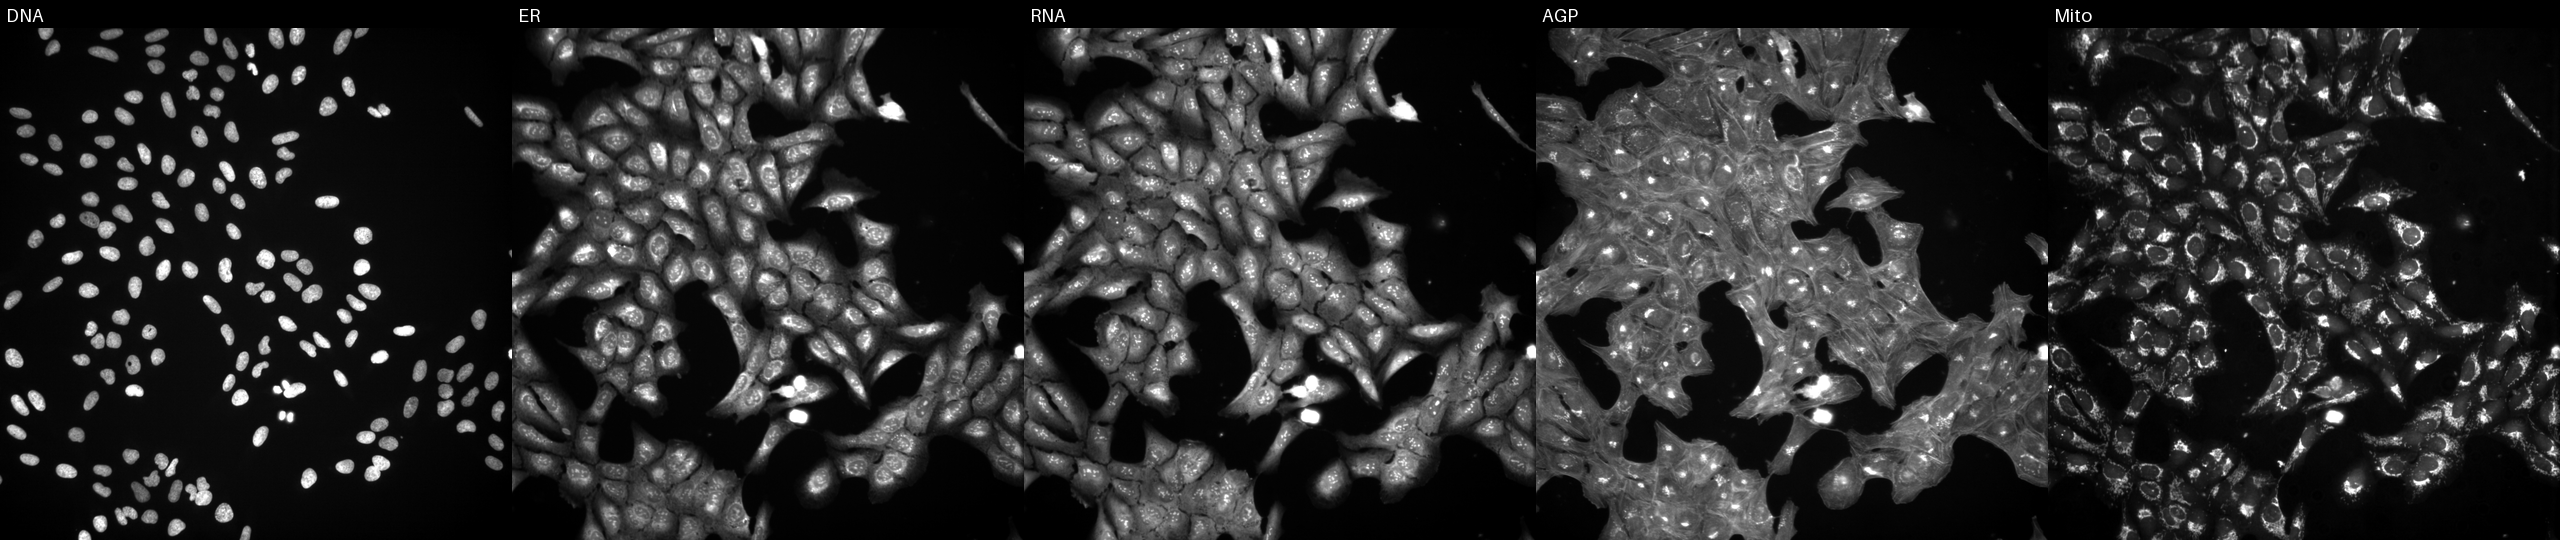
Five-channel Cell Painting image of U2OS cells exposed to a small-molecule compound (InChIKey ZCYDTMIUUAIXIP-UHFFFAOYSA-N) [SMILES: Cc1ccc(-n2nnnc2SCC(=O)N2c3ccccc3NC(=O)C2(C)C)cc1] (JUMP id JCP2022_112554). From left to right: DNA (nuclei); ER (endoplasmic reticulum); RNA (nucleoli and cytoplasmic RNA); AGP (actin cytoskeleton, Golgi, and plasma membrane); Mito (mitochondria). Source 3, plate BR5867b3, well N18.